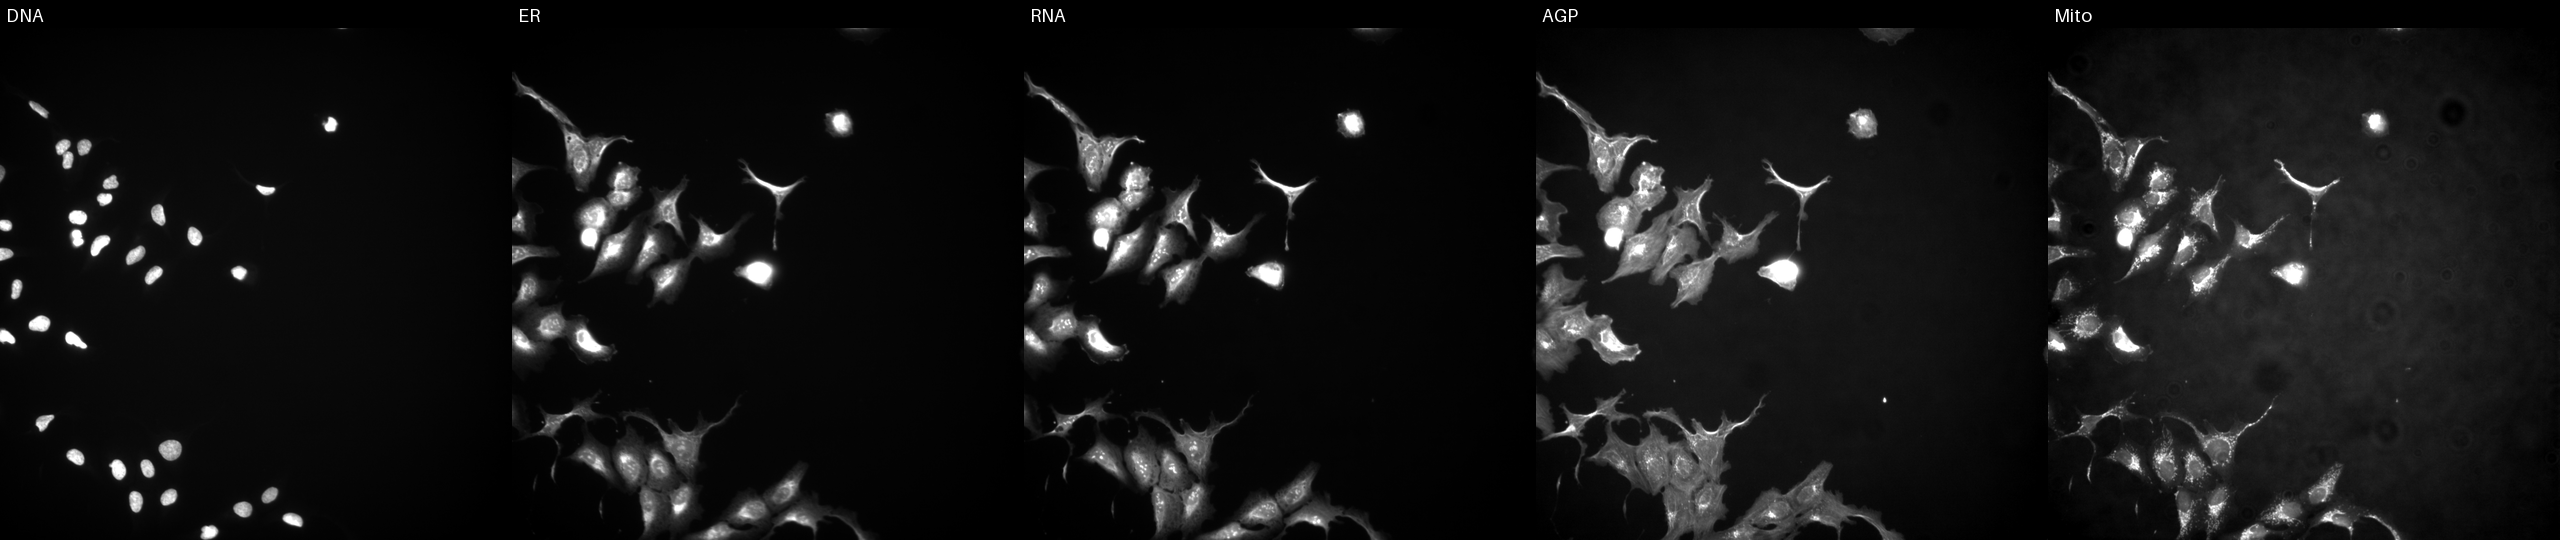
U2OS cells, Cell Painting assay, expressing eGFP (ORF positive control). Panels show, left to right, DNA, ER, RNA, AGP, and Mito. Each panel is percentile-stretched 16-bit fluorescence.